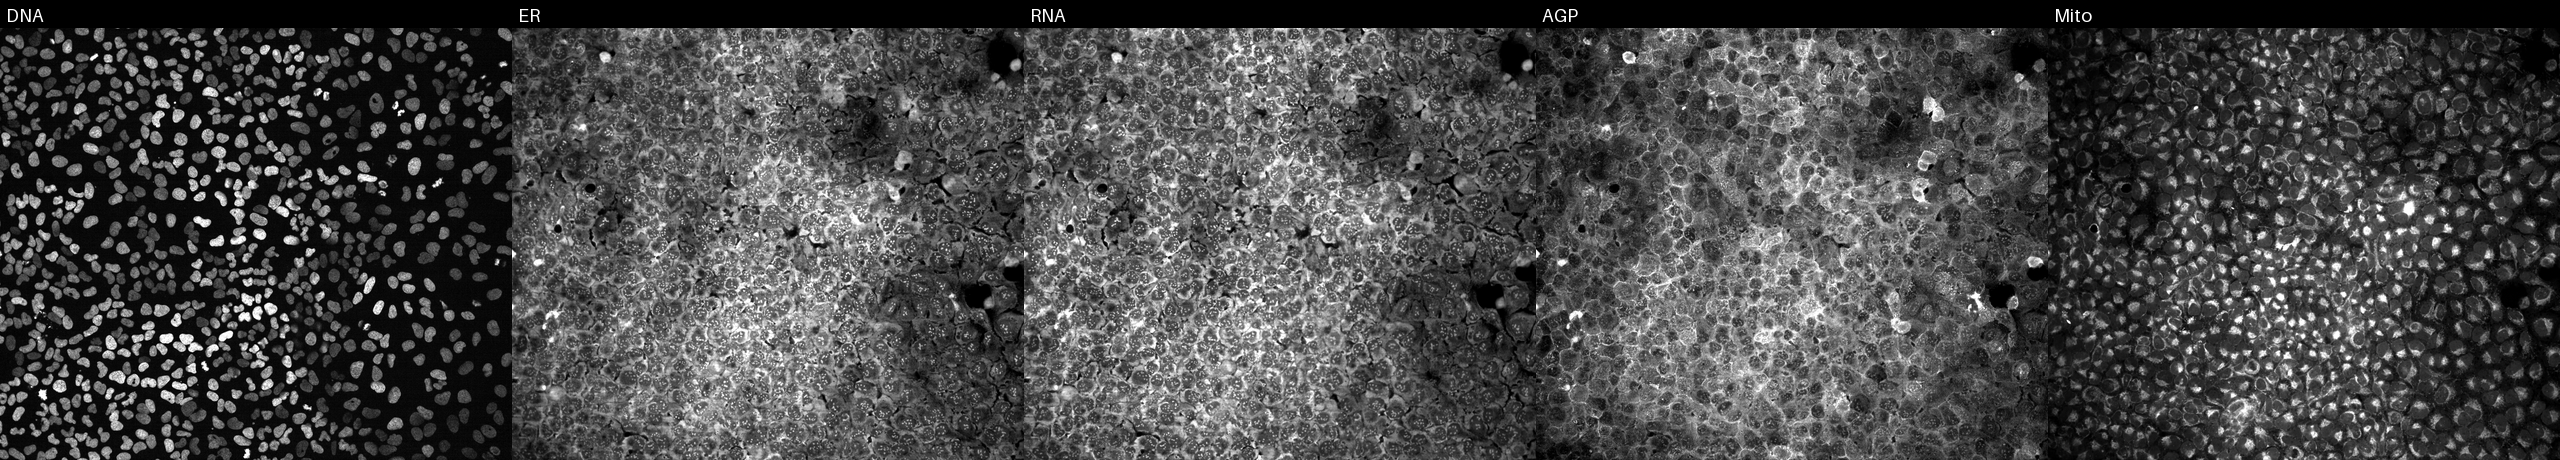
U2OS cells, Cell Painting assay, treated with DMSO vehicle only (negative control). Channels (left→right): Hoechst 33342, concanavalin A, SYTO 14, phalloidin and WGA, MitoTracker. Each panel is percentile-stretched 16-bit fluorescence. Source 13, plate CP-CC9-R4-04, well E23.